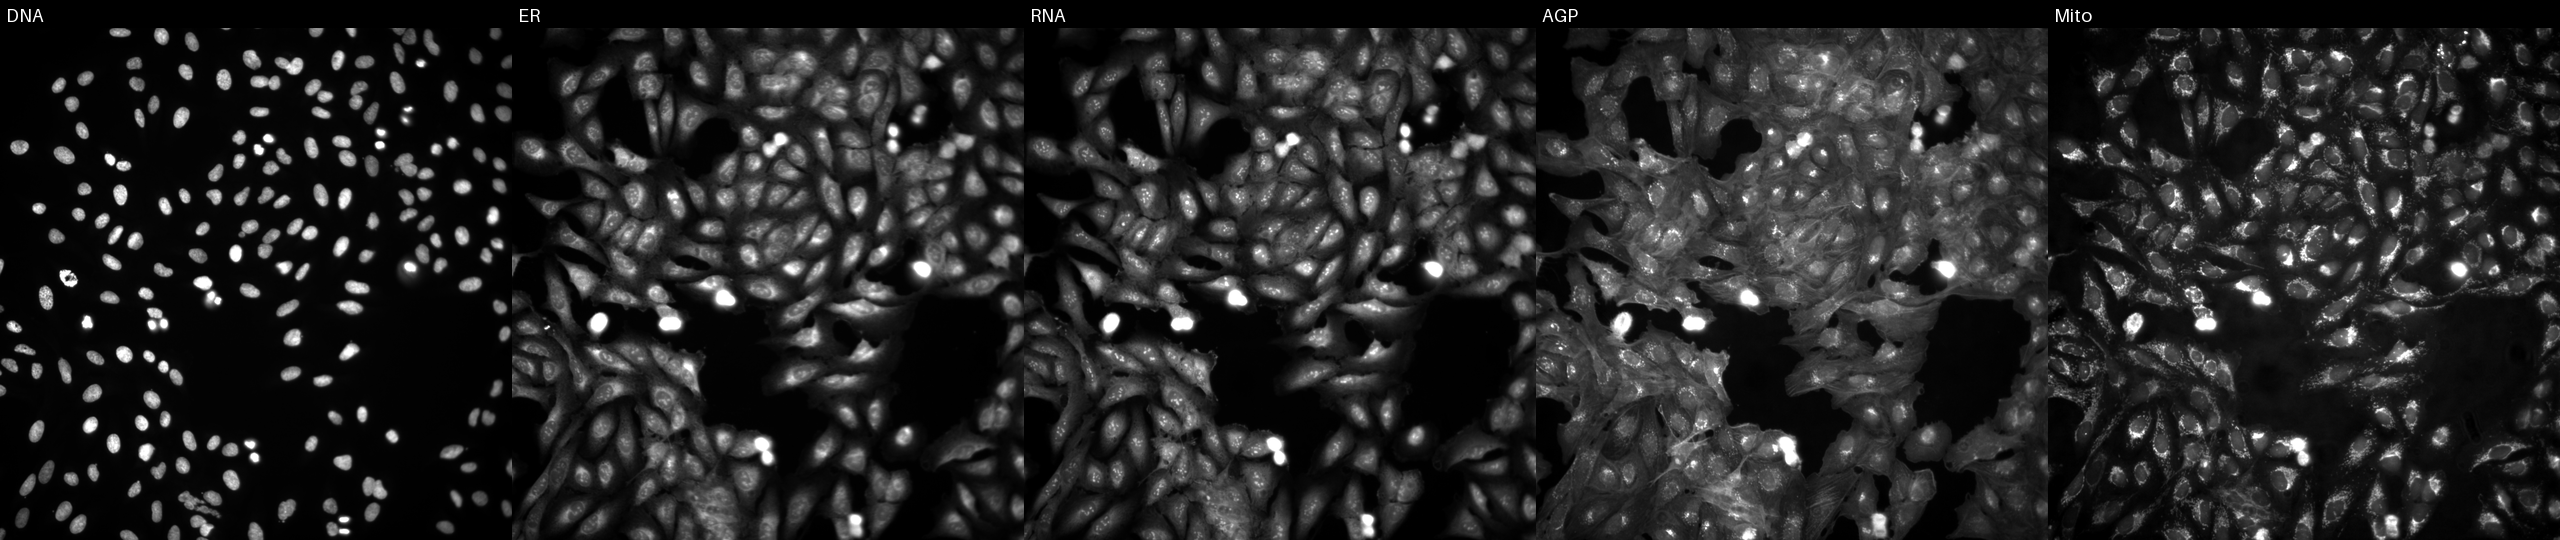
High-content fluorescence microscopy (Cell Painting). Cell line: U2OS. Perturbation: untreated (empty-well control). Panels show, left to right, Hoechst 33342, concanavalin A, SYTO 14, phalloidin and WGA, MitoTracker. Source 4, plate BR00124793, well O23.